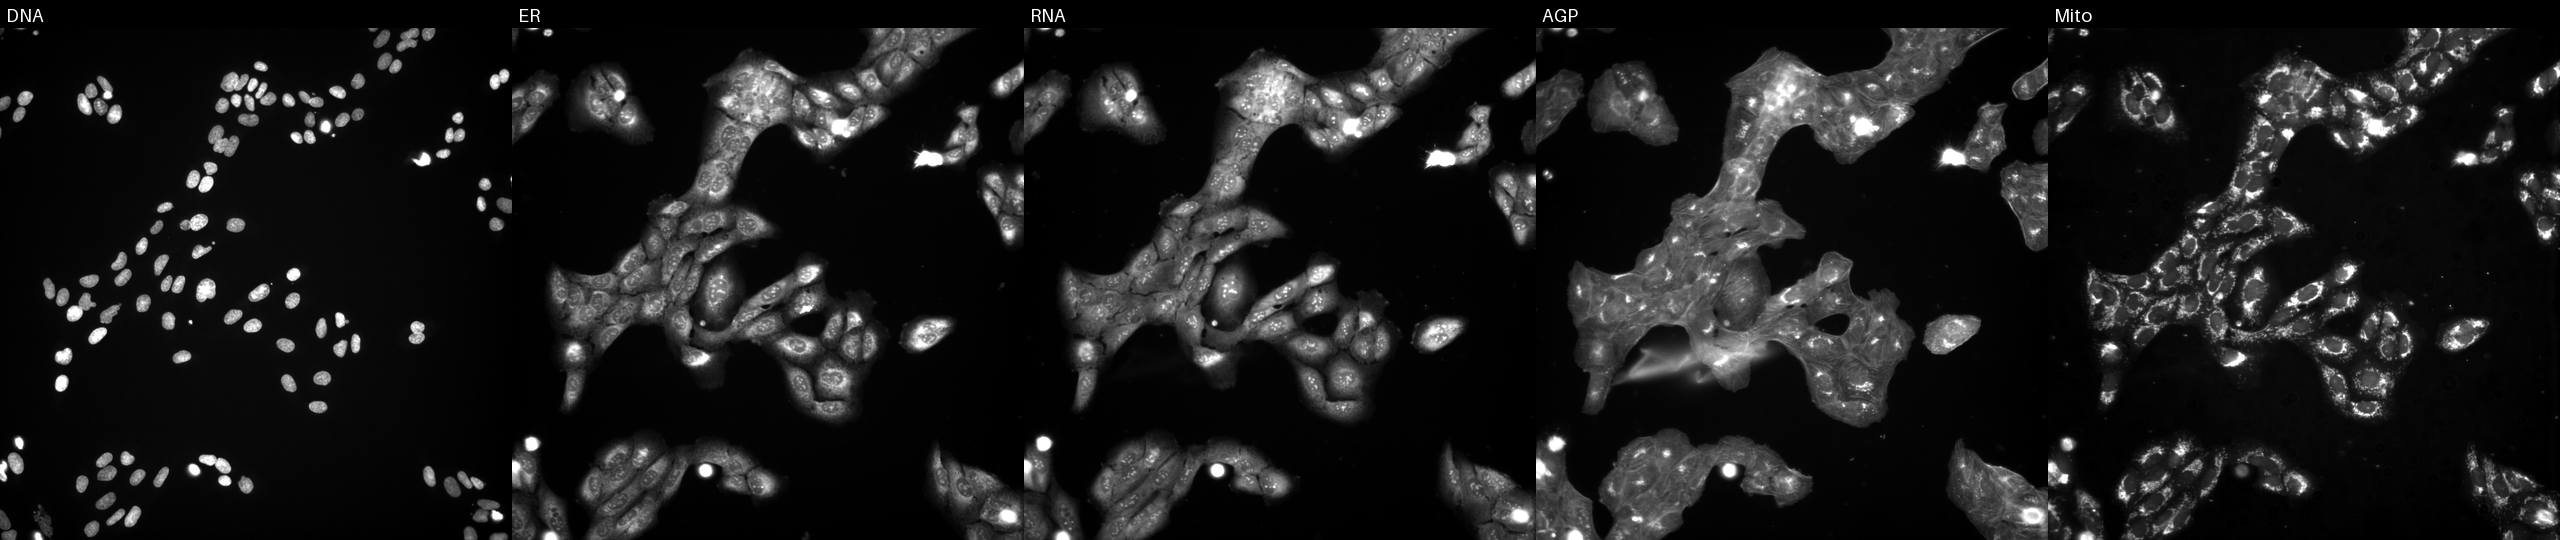
U2OS cells, Cell Painting assay, exposed to a small-molecule compound (InChIKey MAKMQGKJURAJEN-UHFFFAOYSA-N). From left to right: DNA (nuclei); ER (endoplasmic reticulum); RNA (nucleoli and cytoplasmic RNA); AGP (actin cytoskeleton, Golgi, and plasma membrane); Mito (mitochondria). Each panel is percentile-stretched 16-bit fluorescence.